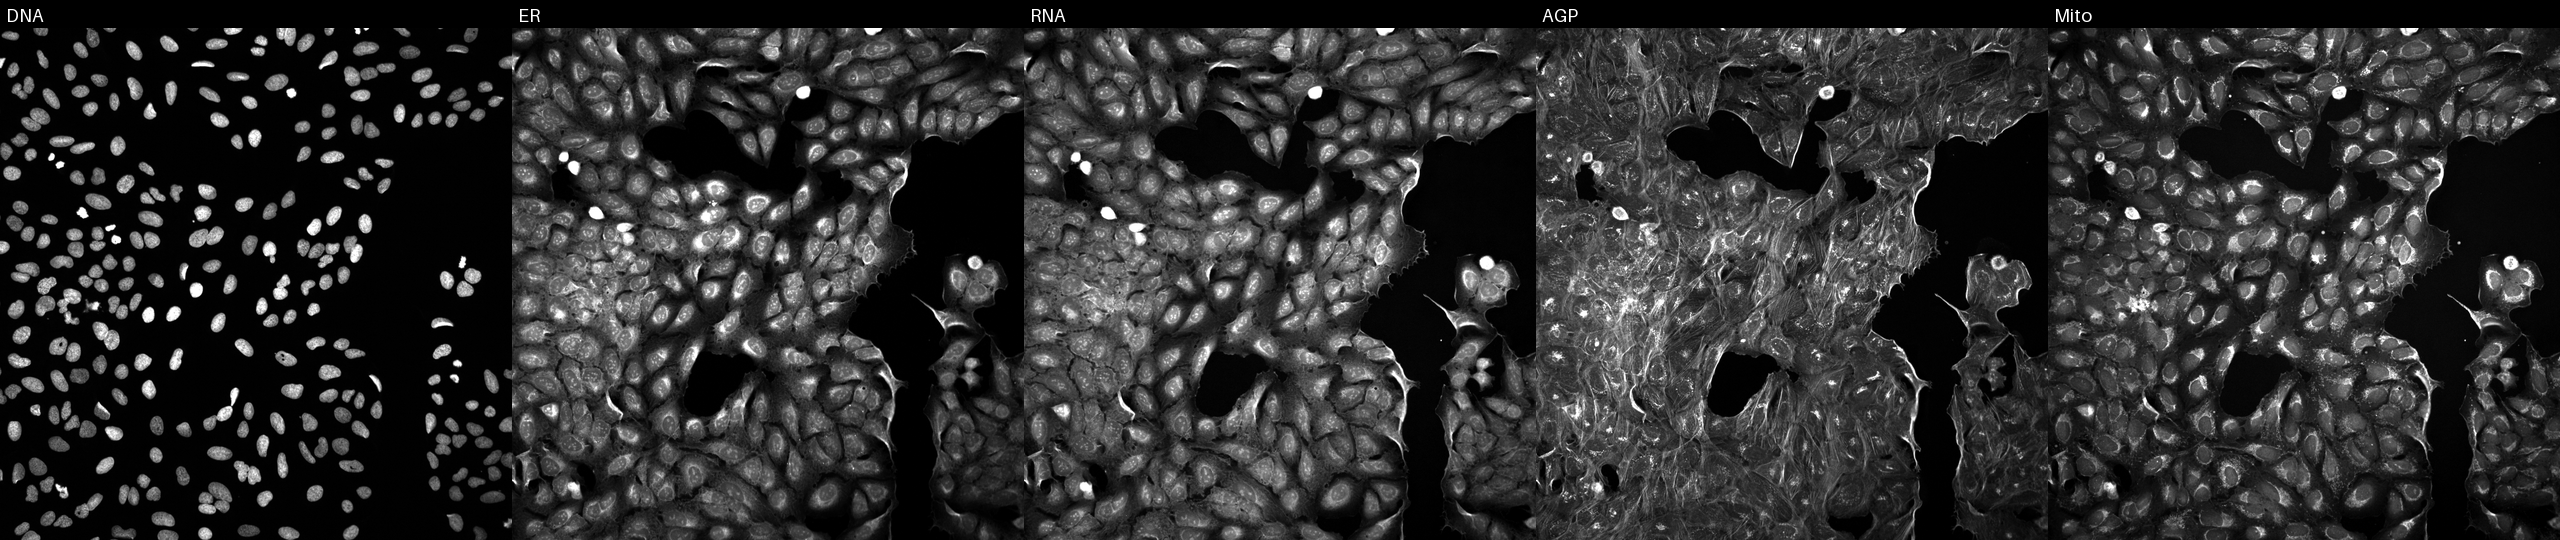
High-content fluorescence microscopy (Cell Painting). Cell line: U2OS. Perturbation: exposed to a small-molecule compound (InChIKey HQGWKNGAKBPTBX-UHFFFAOYSA-N). From left to right: DNA (nuclei); ER (endoplasmic reticulum); RNA (nucleoli and cytoplasmic RNA); AGP (actin cytoskeleton, Golgi, and plasma membrane); Mito (mitochondria). Source 5, plate ACPJUM051, well K18.